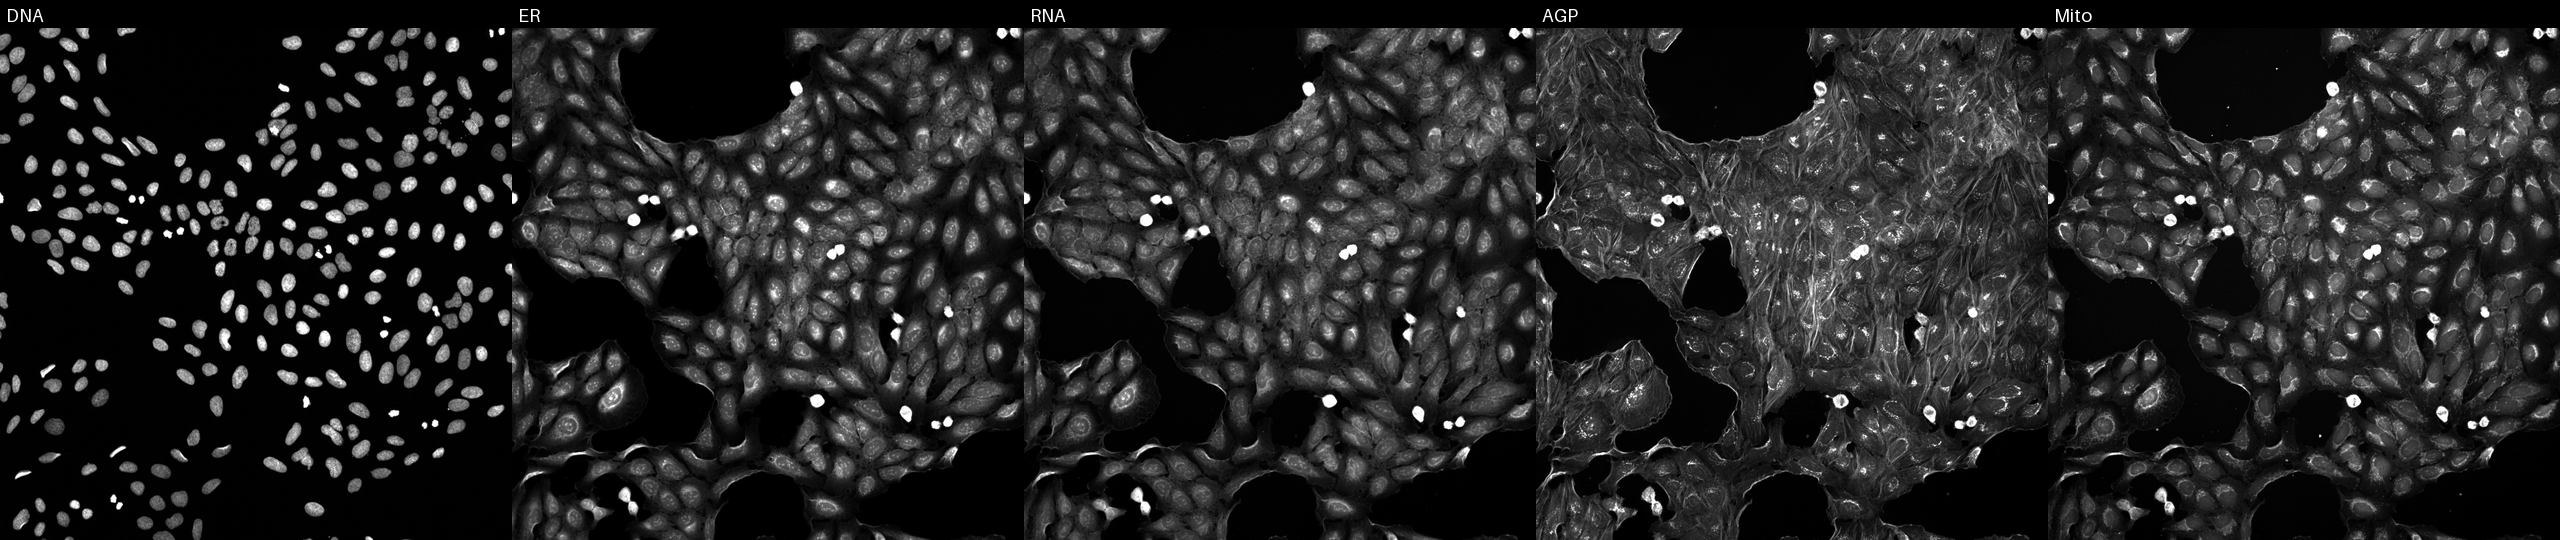
Five-channel Cell Painting image of U2OS cells perturbed with a small-molecule compound (InChIKey IUMFZOKMWBGZAJ-UHFFFAOYSA-N). Panels show, left to right, DNA (nuclei); ER (endoplasmic reticulum); RNA (nucleoli and cytoplasmic RNA); AGP (actin cytoskeleton, Golgi, and plasma membrane); Mito (mitochondria).